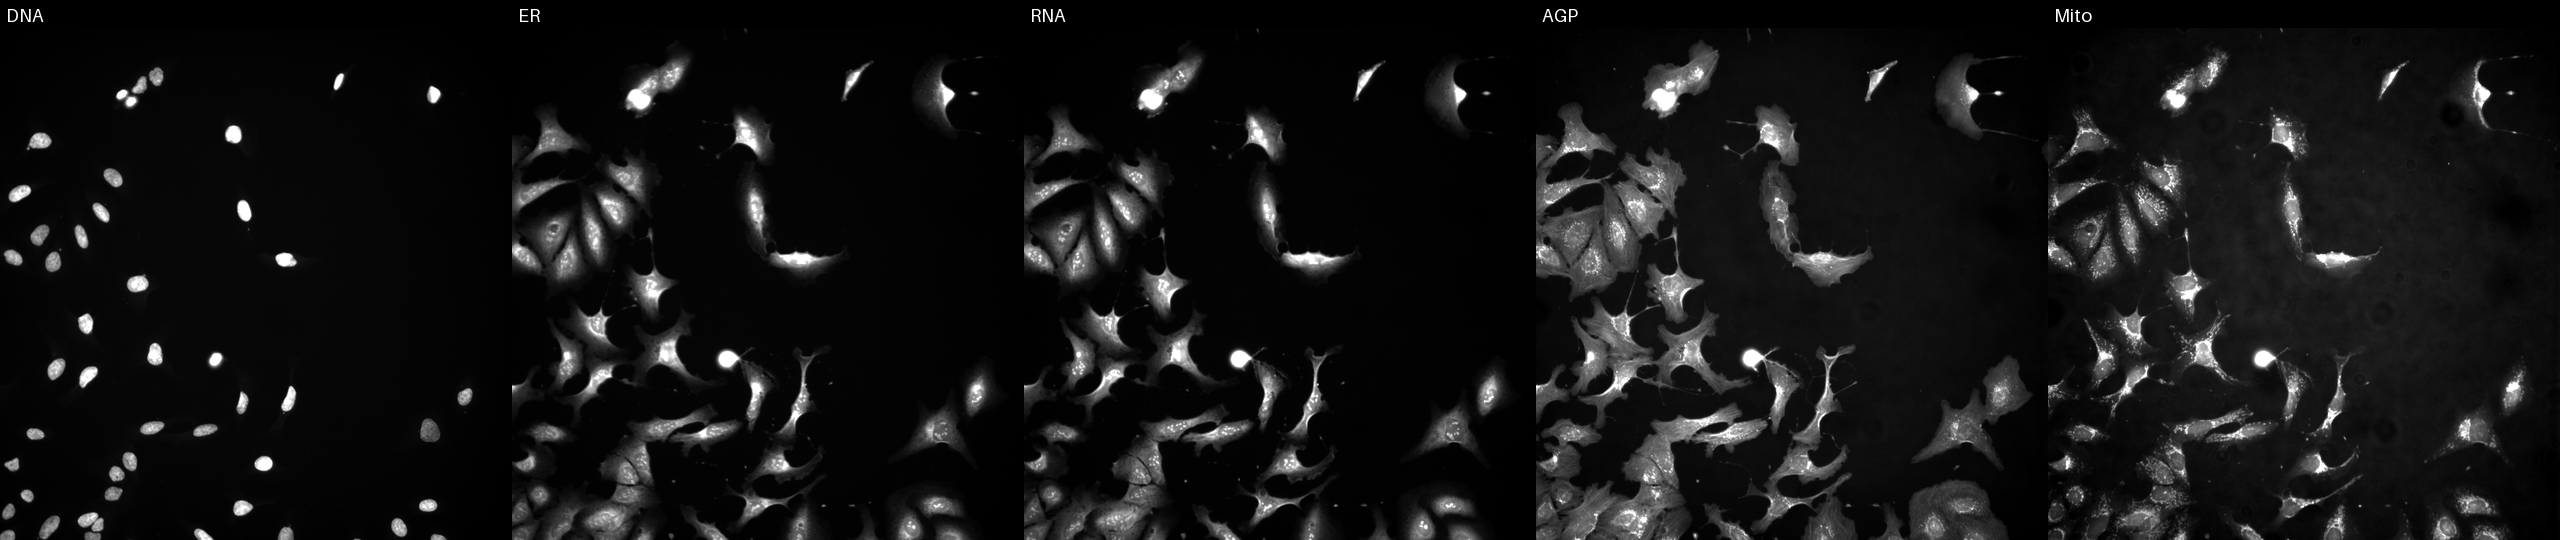
Five-channel Cell Painting image of U2OS cells with MAPK9 overexpressed (ORF) (JUMP id JCP2022_913829). From left to right: Hoechst 33342, concanavalin A, SYTO 14, phalloidin and WGA, MitoTracker.